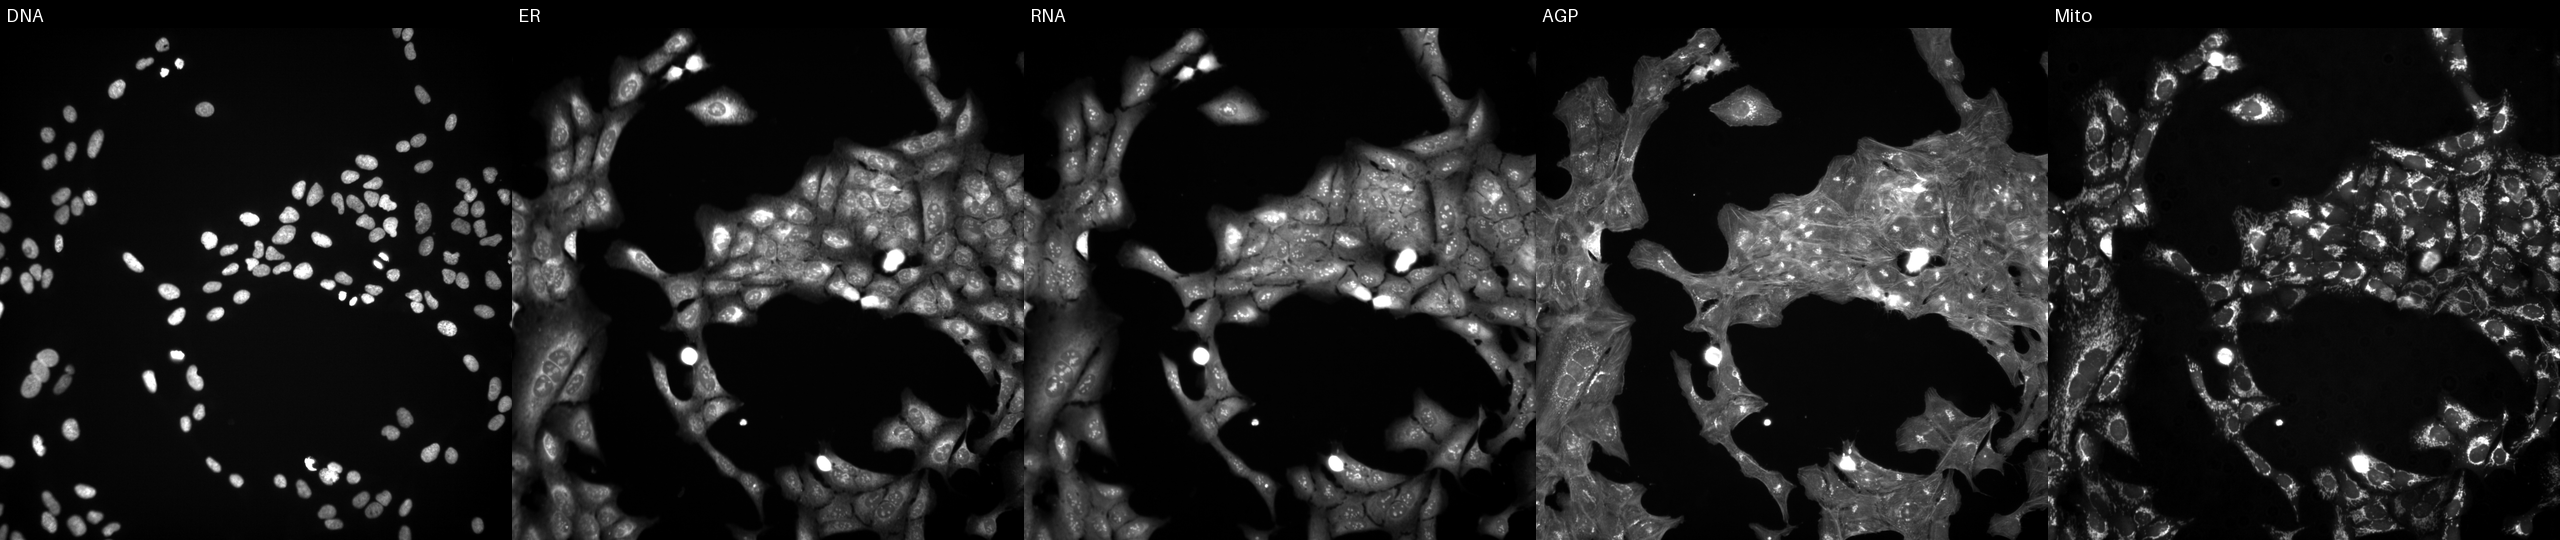
This image strip shows the five Cell Painting channels for a single field of U2OS cells exposed to a small-molecule compound (JUMP id JCP2022_023781). The five panels, left to right, show DNA, ER, RNA, AGP, and Mito.